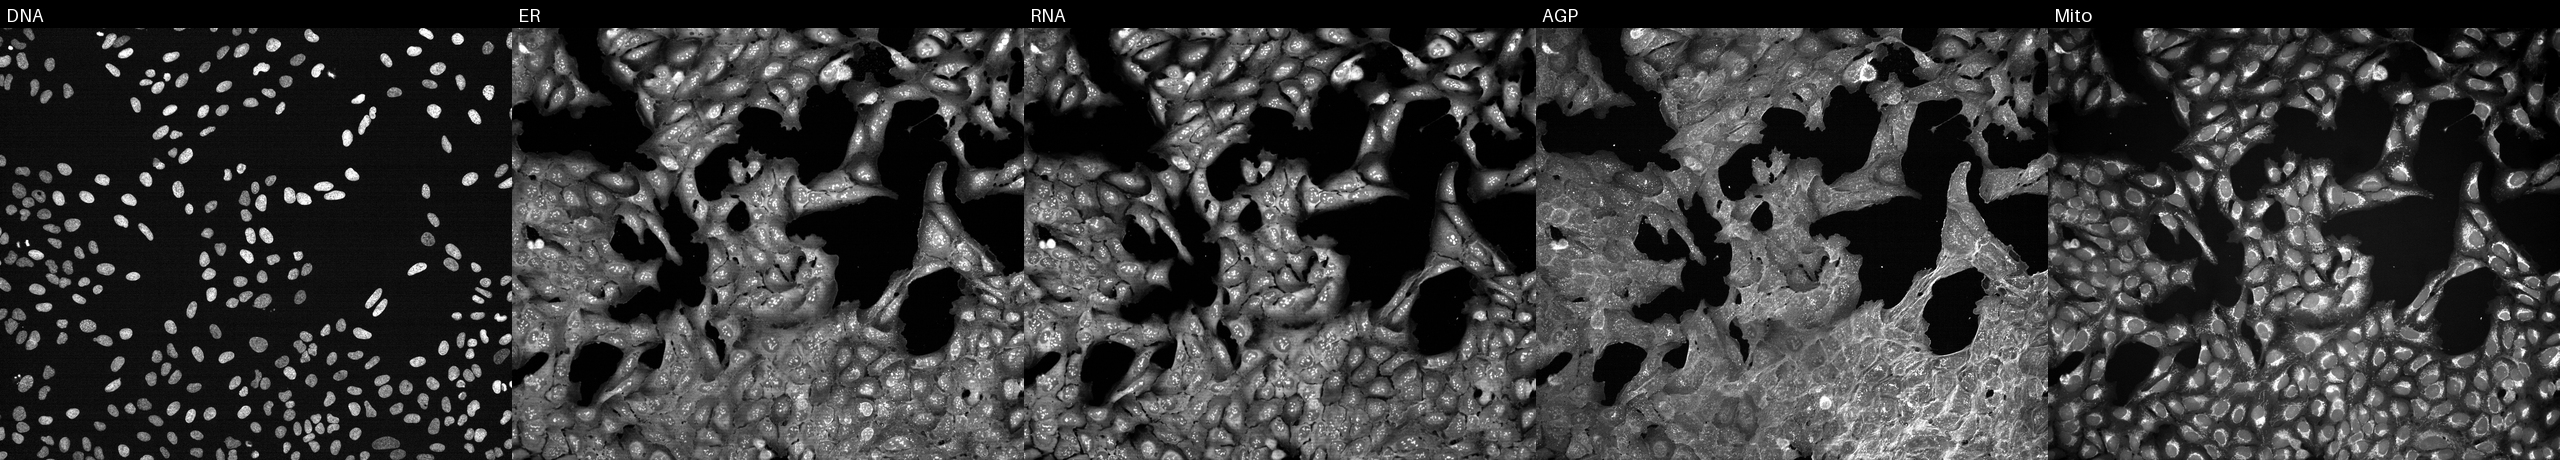
U2OS cells, Cell Painting assay, treated with DMSO vehicle only (negative control). From left to right: DNA (nuclei); ER (endoplasmic reticulum); RNA (nucleoli and cytoplasmic RNA); AGP (actin cytoskeleton, Golgi, and plasma membrane); Mito (mitochondria). Each panel is percentile-stretched 16-bit fluorescence.